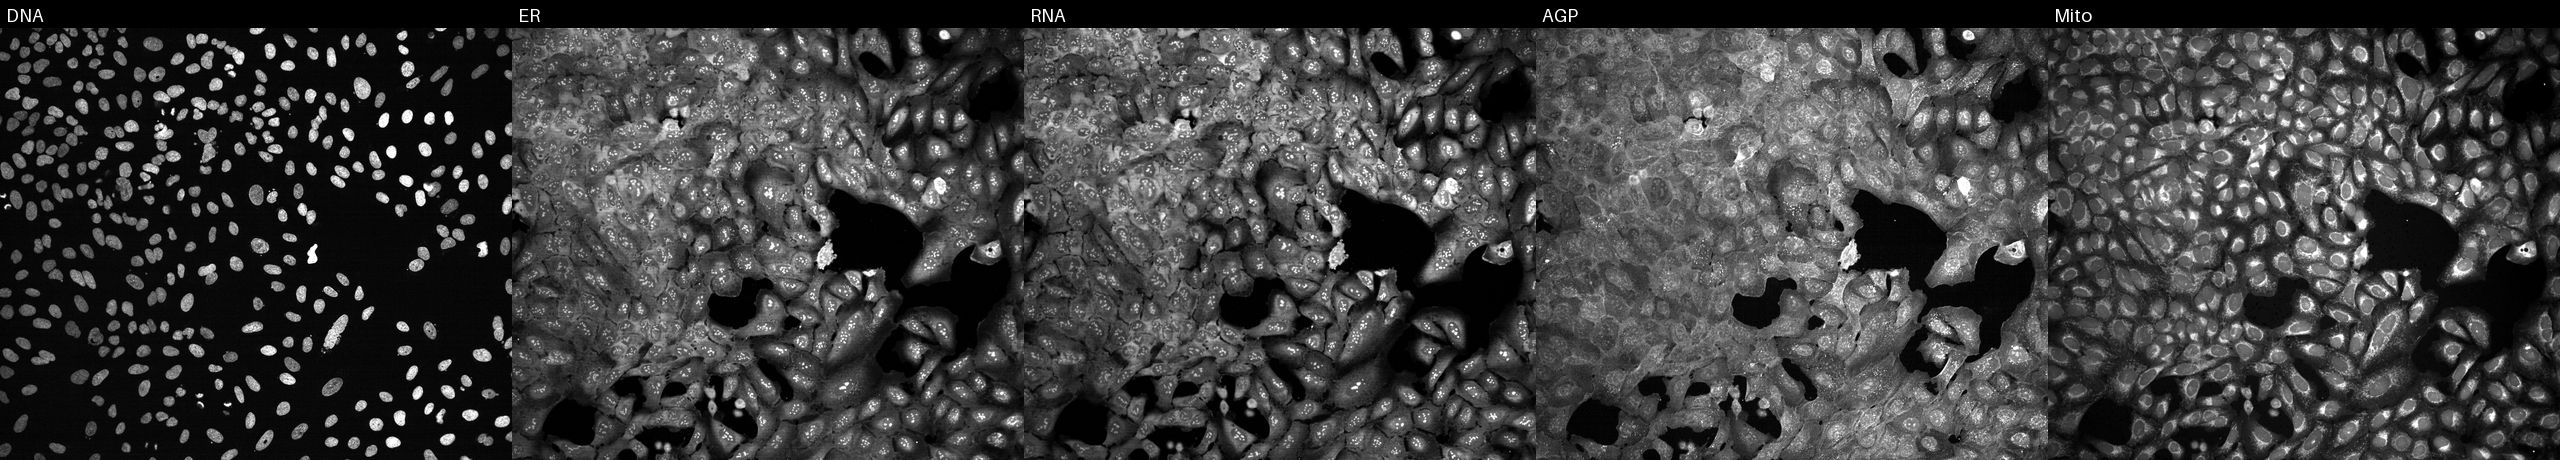
Five-channel Cell Painting image of U2OS cells following CRISPR knockout of ARG1 (JUMP id JCP2022_800560). From left to right: Hoechst 33342, concanavalin A, SYTO 14, phalloidin and WGA, MitoTracker.